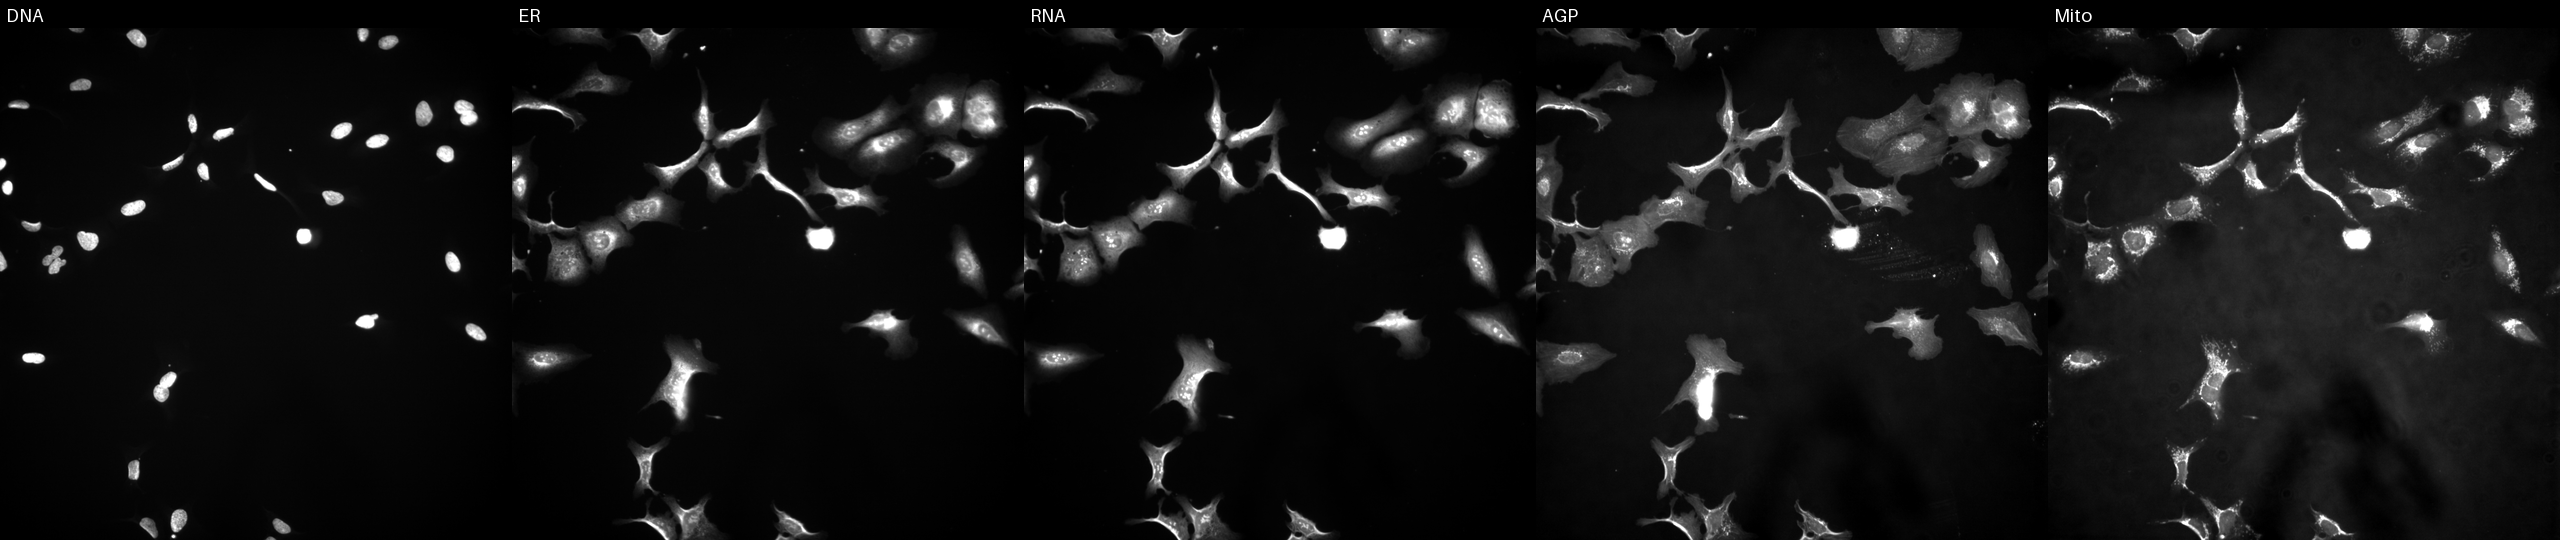
U2OS cells, Cell Painting assay, with GSTM1 overexpressed (ORF) (JUMP id JCP2022_900661). Panels show, left to right, DNA (nuclei); ER (endoplasmic reticulum); RNA (nucleoli and cytoplasmic RNA); AGP (actin cytoskeleton, Golgi, and plasma membrane); Mito (mitochondria). Each panel is percentile-stretched 16-bit fluorescence.